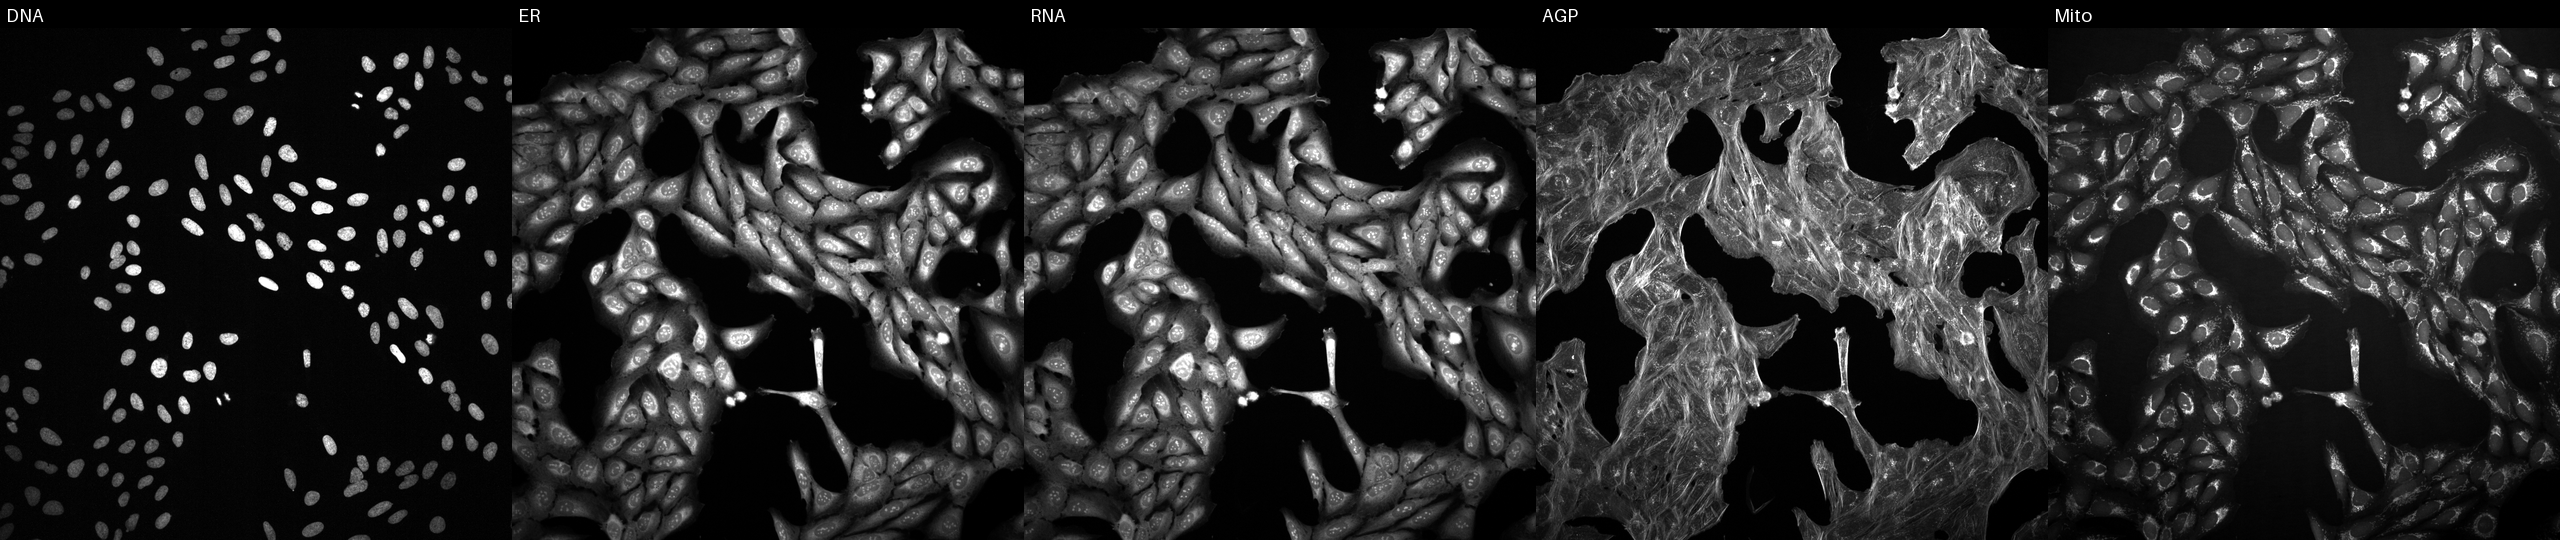
This image strip shows the five Cell Painting channels for a single field of U2OS cells treated with quinidine (positive-control compound) (JUMP id JCP2022_050797). From left to right: DNA, ER, RNA, AGP, and Mito. Source 2, plate 1053597936, well H12.